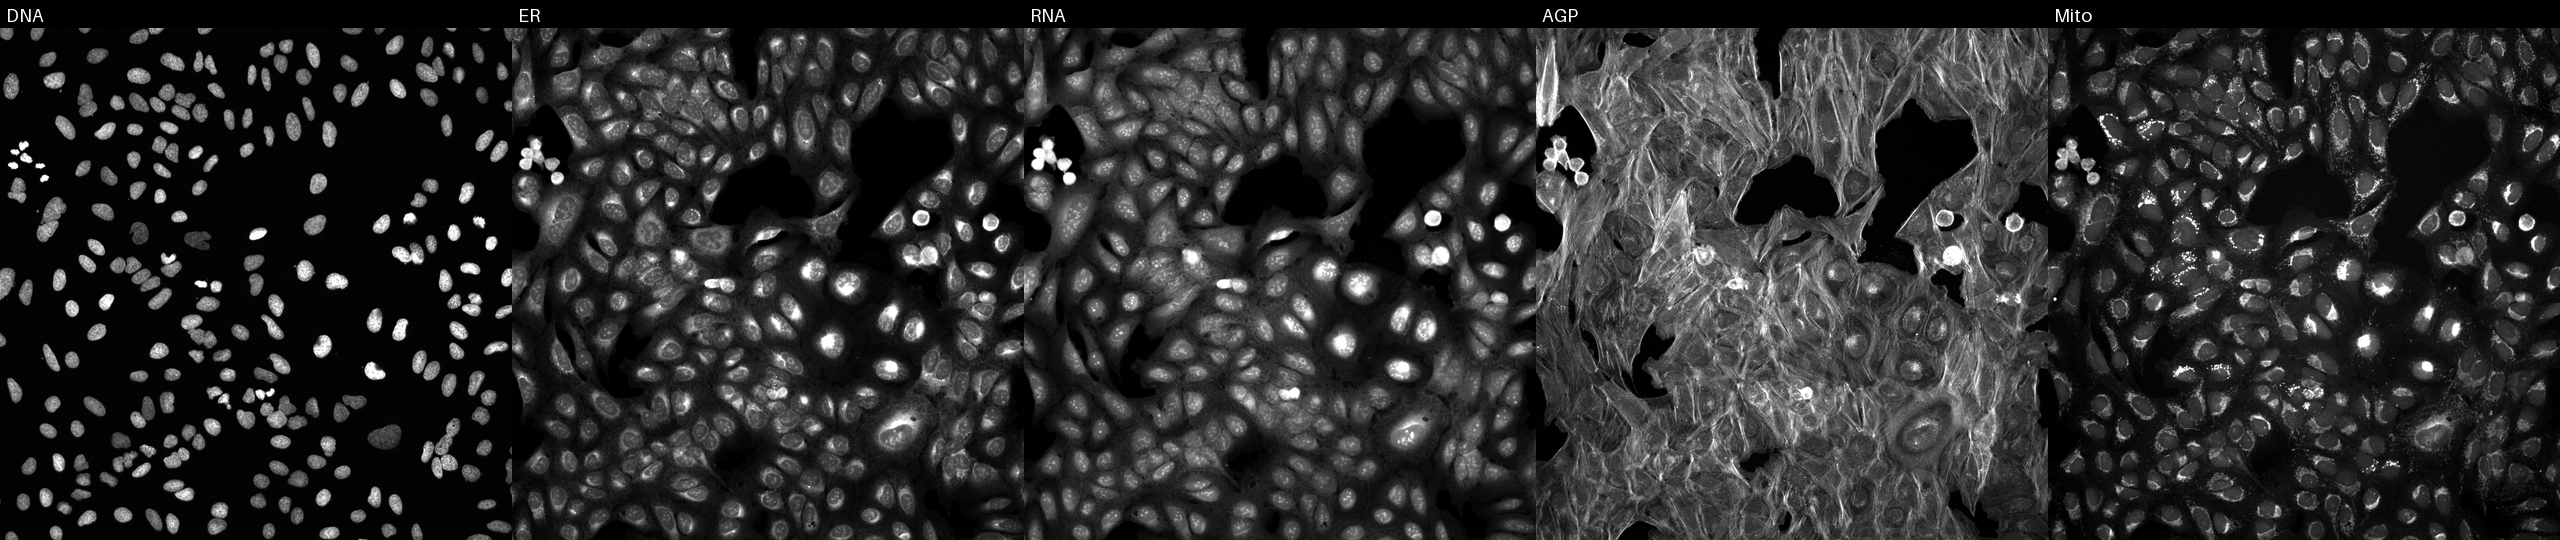
High-content fluorescence microscopy (Cell Painting). Cell line: U2OS. Perturbation: treated with a small-molecule compound (InChIKey MSQVFCUROBQDDD-UHFFFAOYSA-N). From left to right: DNA, ER, RNA, AGP, and Mito.